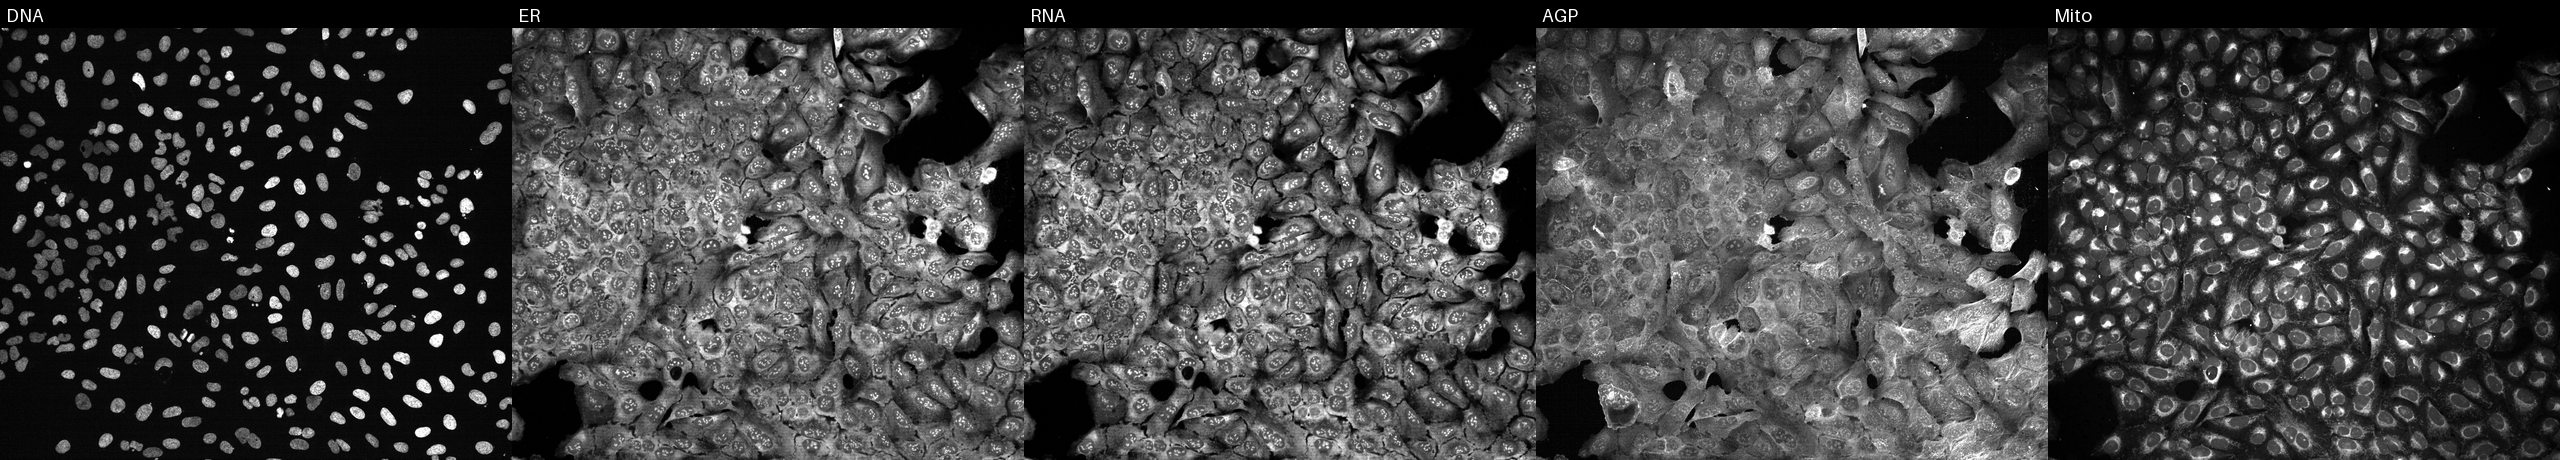
This image strip shows the five Cell Painting channels for a single field of U2OS cells CRISPR-edited to disrupt RAB6A (JUMP id JCP2022_805783). Panels show, left to right, DNA (nuclei); ER (endoplasmic reticulum); RNA (nucleoli and cytoplasmic RNA); AGP (actin cytoskeleton, Golgi, and plasma membrane); Mito (mitochondria). Source 13, plate CP-CC9-R2-01, well L06.